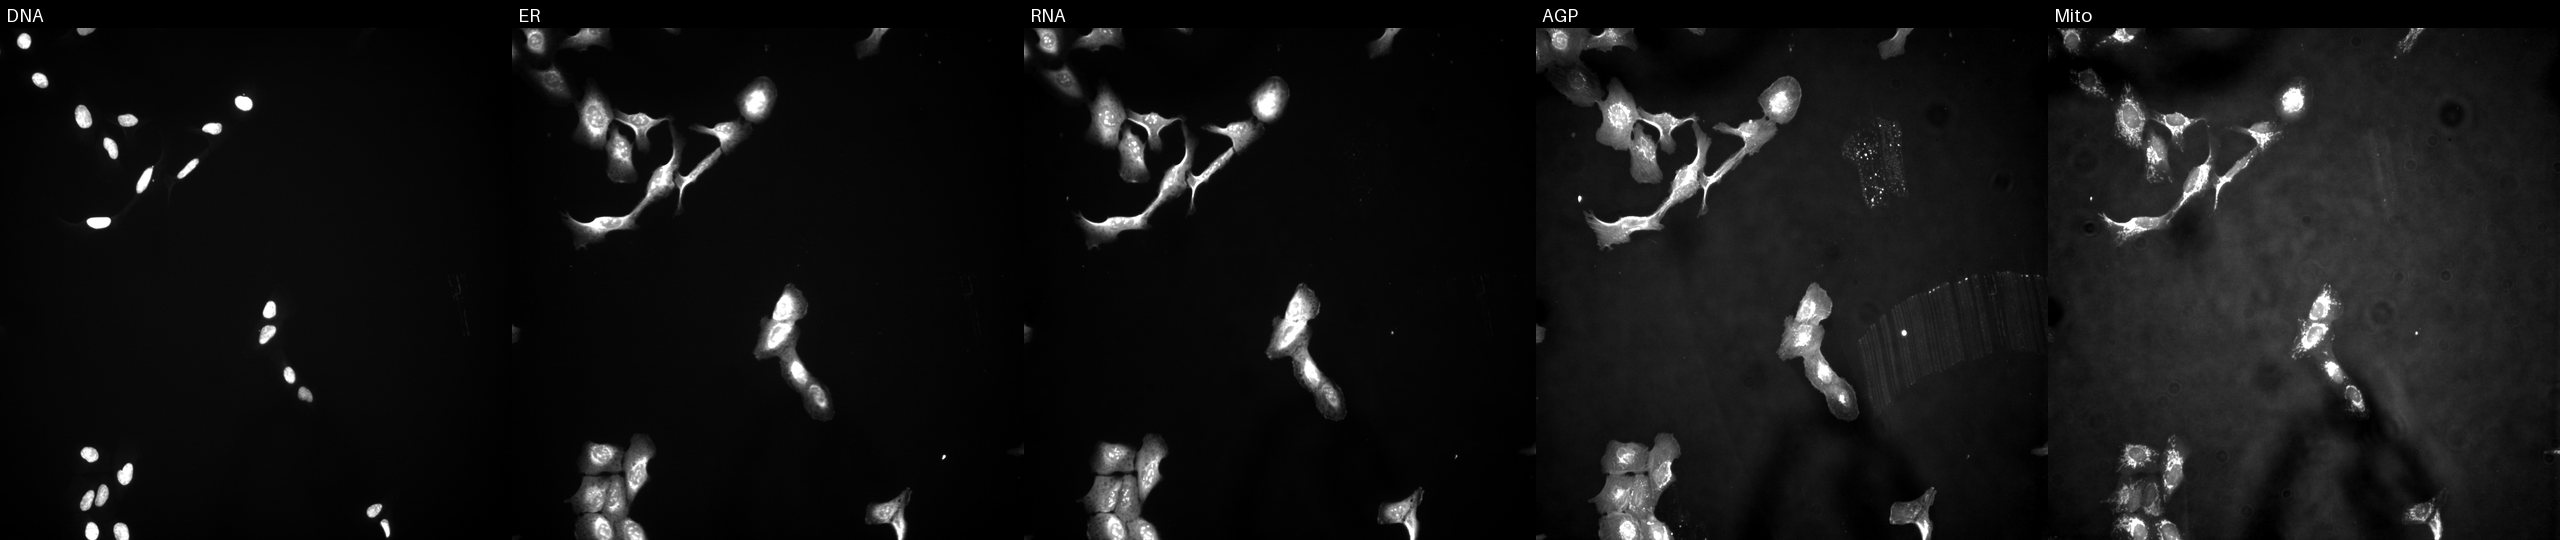
High-content fluorescence microscopy (Cell Painting). Cell line: U2OS. Perturbation: with FTL overexpressed (ORF). Channels (left→right): Hoechst 33342, concanavalin A, SYTO 14, phalloidin and WGA, MitoTracker.